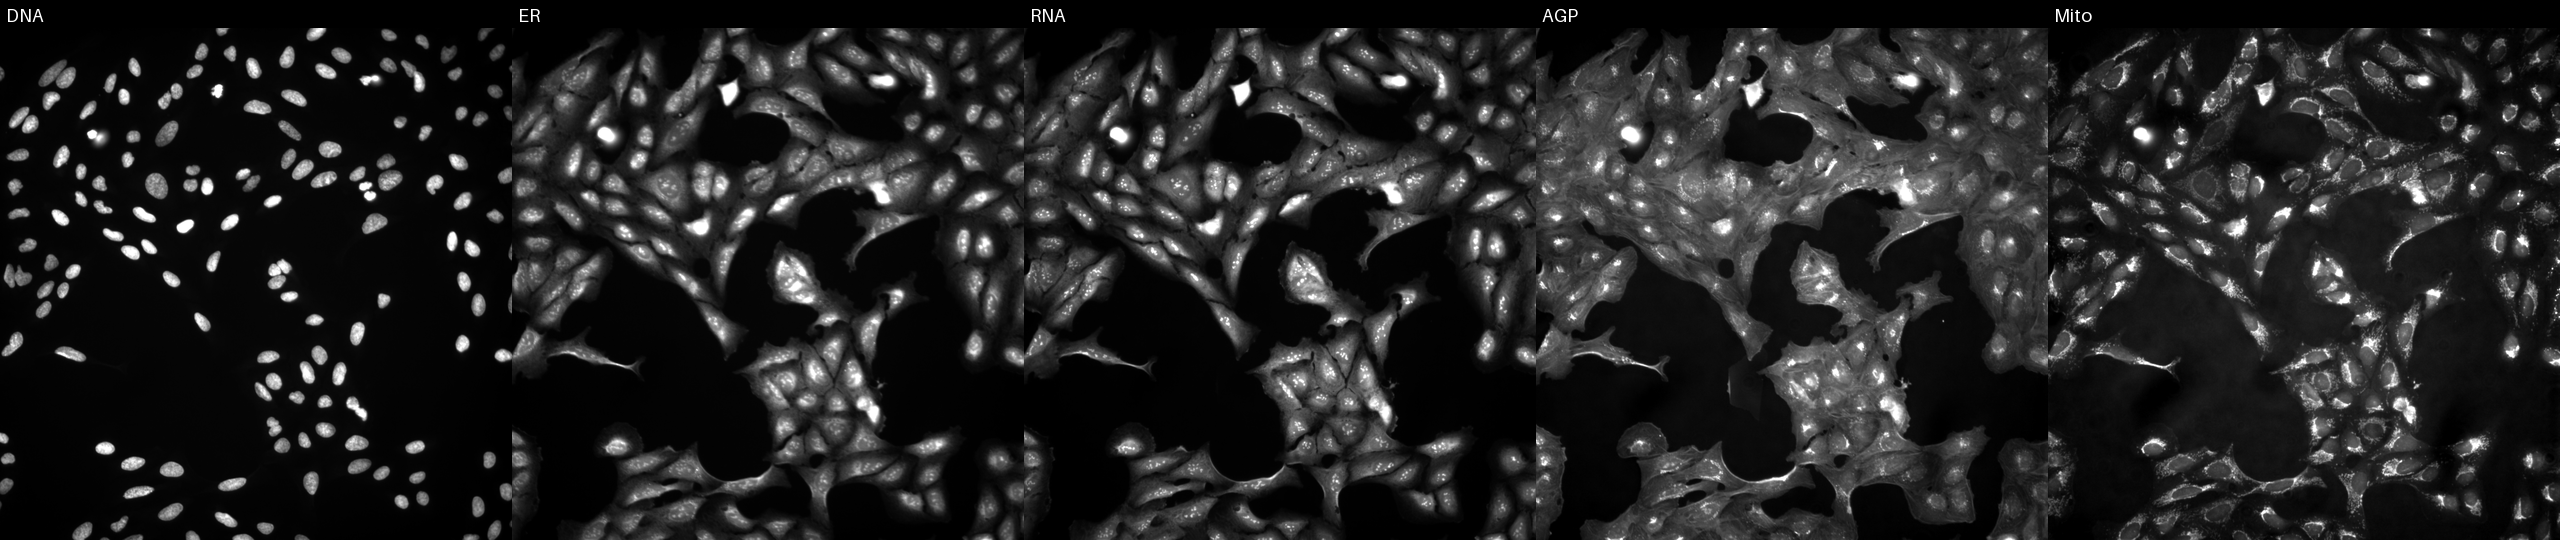
JUMP Cell Painting — ORF plate. U2OS cells untreated (empty-well control) (JUMP id JCP2022_999999). The five panels, left to right, show DNA (nuclei); ER (endoplasmic reticulum); RNA (nucleoli and cytoplasmic RNA); AGP (actin cytoskeleton, Golgi, and plasma membrane); Mito (mitochondria). Source 4, plate BR00123946, well J10.